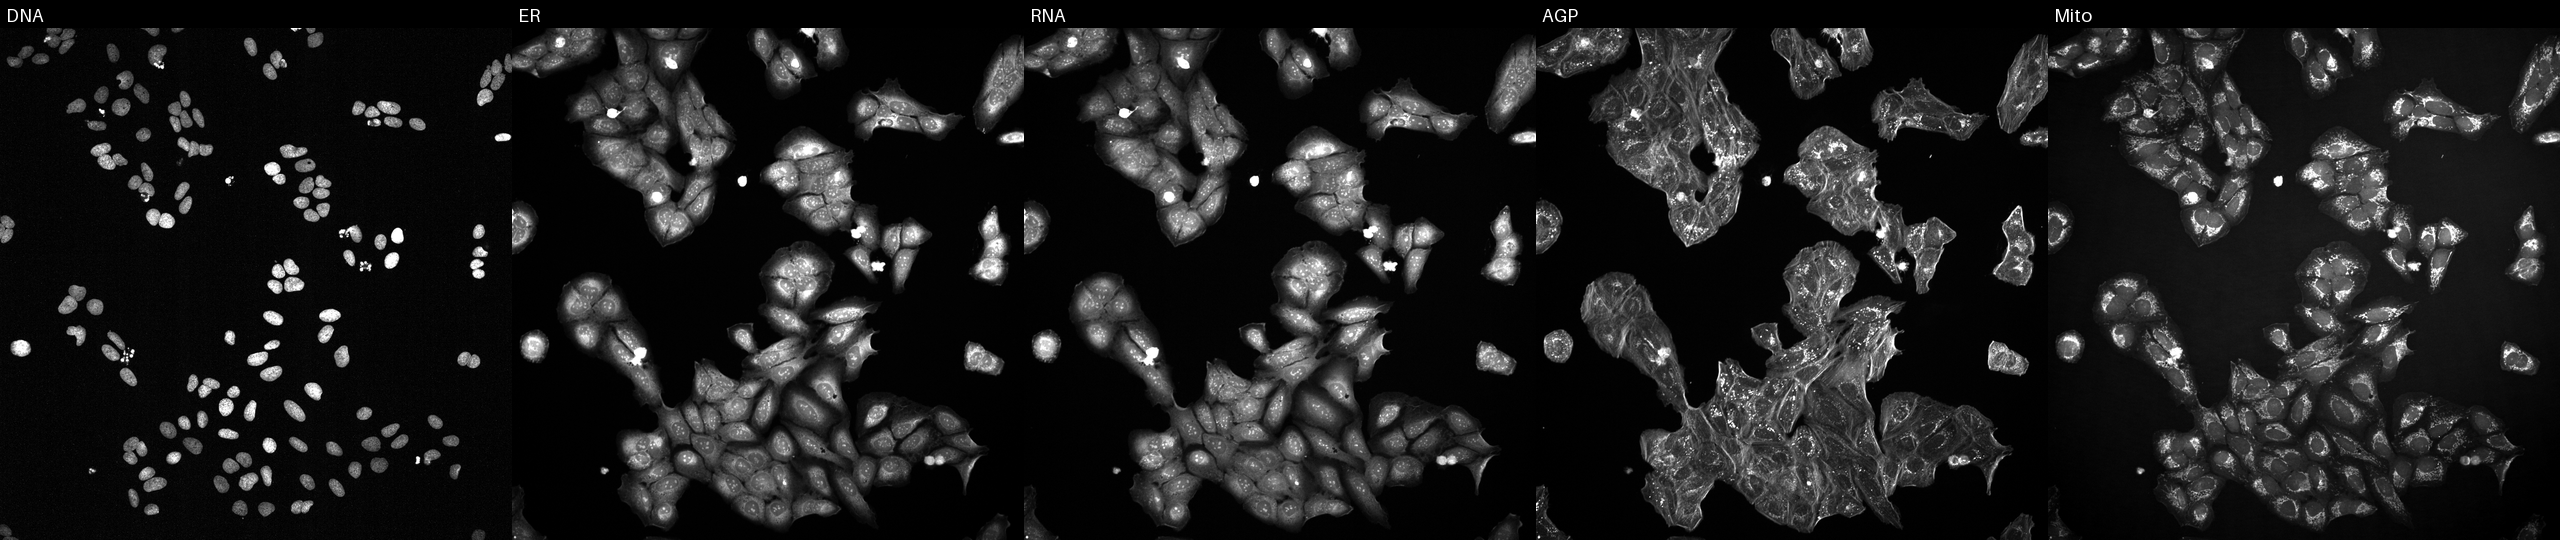
The five panels, left to right, show DNA, ER, RNA, AGP, and Mito. U2OS osteosarcoma cells perturbed with a small-molecule compound (InChIKey XXJWYDDUDKYVKI-UHFFFAOYSA-N) [SMILES: COc1cc2c(Oc3ccc4[nH]c(C)cc4c3F)ncnc2cc1OCCCN1CCCC1] (JUMP id JCP2022_106680). Cell Painting assay, JUMP-CP dataset.